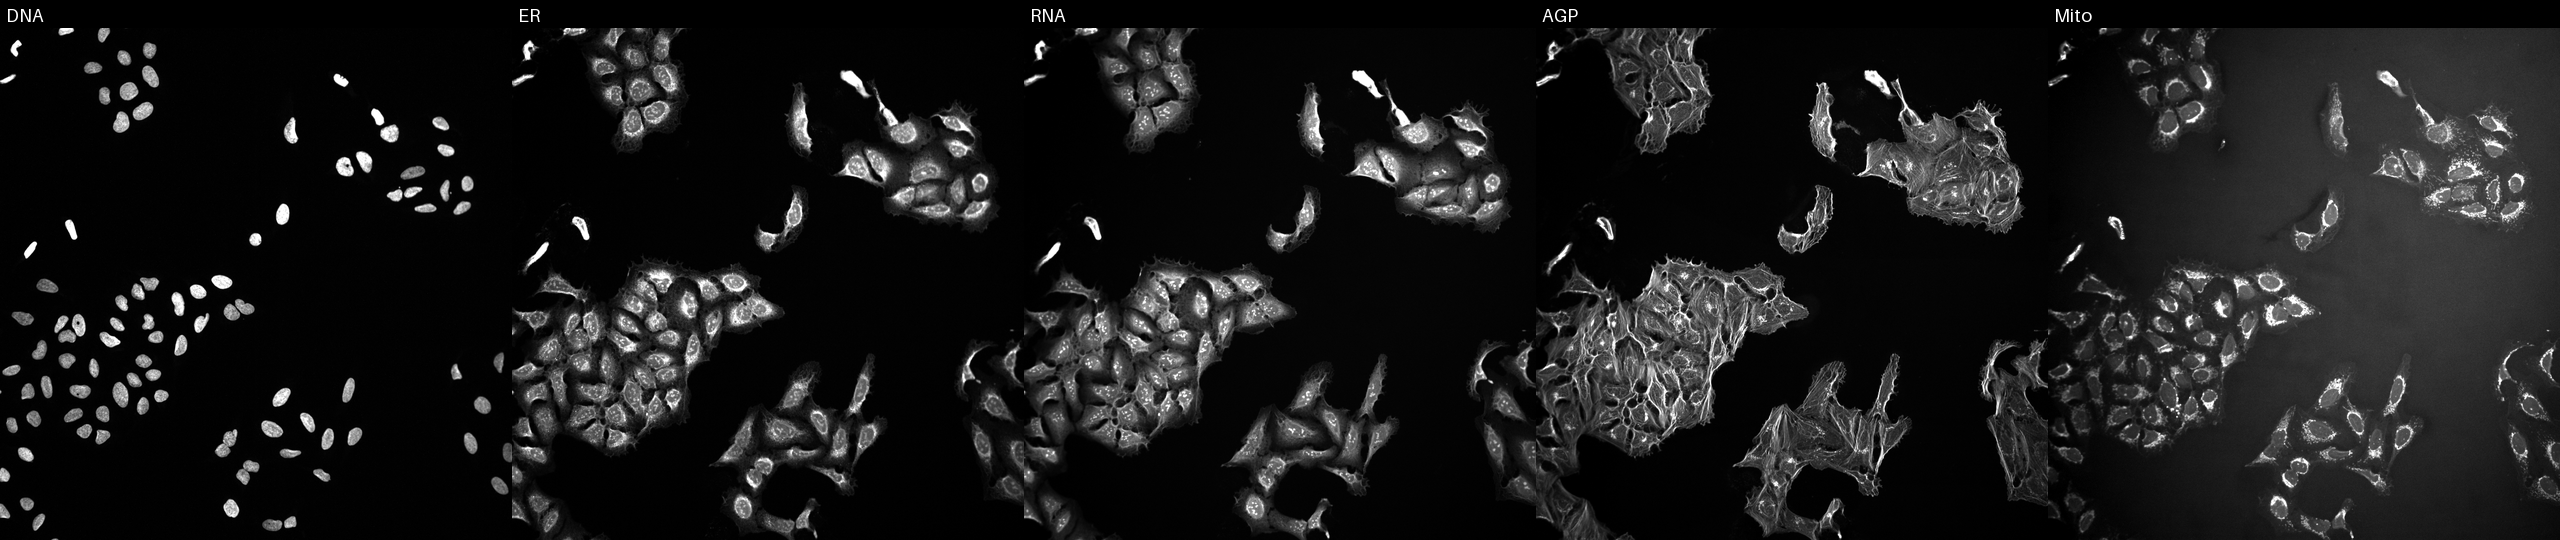
U2OS cells, Cell Painting assay, exposed to a small-molecule compound (InChIKey AFJRDFWMXUECEW-UHFFFAOYSA-N). The five panels, left to right, show DNA, ER, RNA, AGP, and Mito. Each panel is percentile-stretched 16-bit fluorescence.